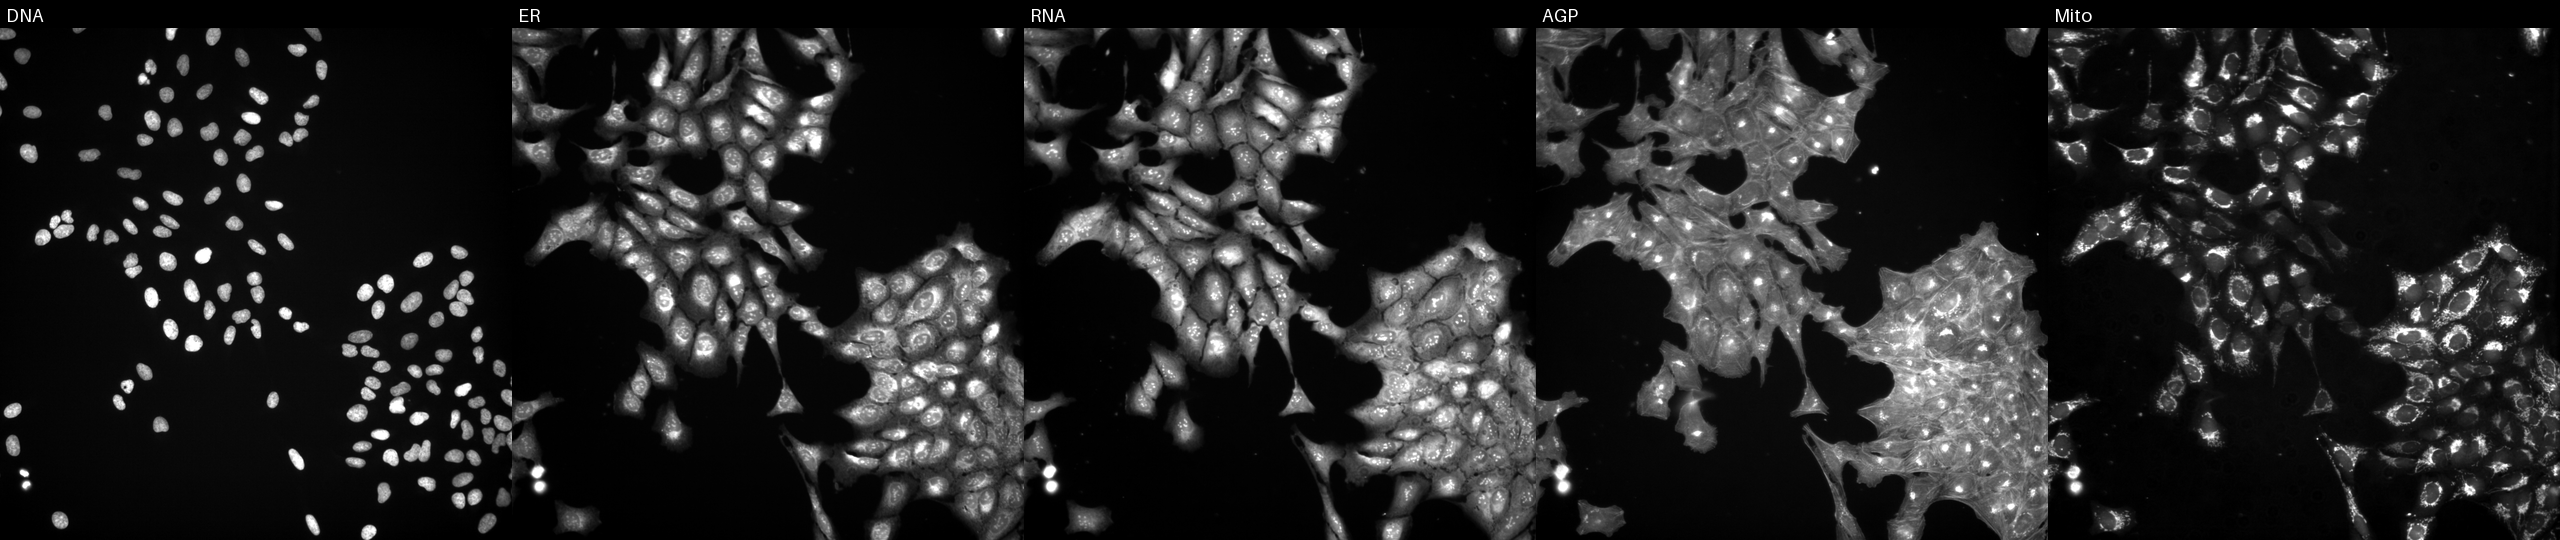
This image strip shows the five Cell Painting channels for a single field of U2OS cells perturbed with a small-molecule compound (InChIKey MODZLDBLIJAVOF-UHFFFAOYSA-N). Channels (left→right): DNA (nuclei); ER (endoplasmic reticulum); RNA (nucleoli and cytoplasmic RNA); AGP (actin cytoskeleton, Golgi, and plasma membrane); Mito (mitochondria).